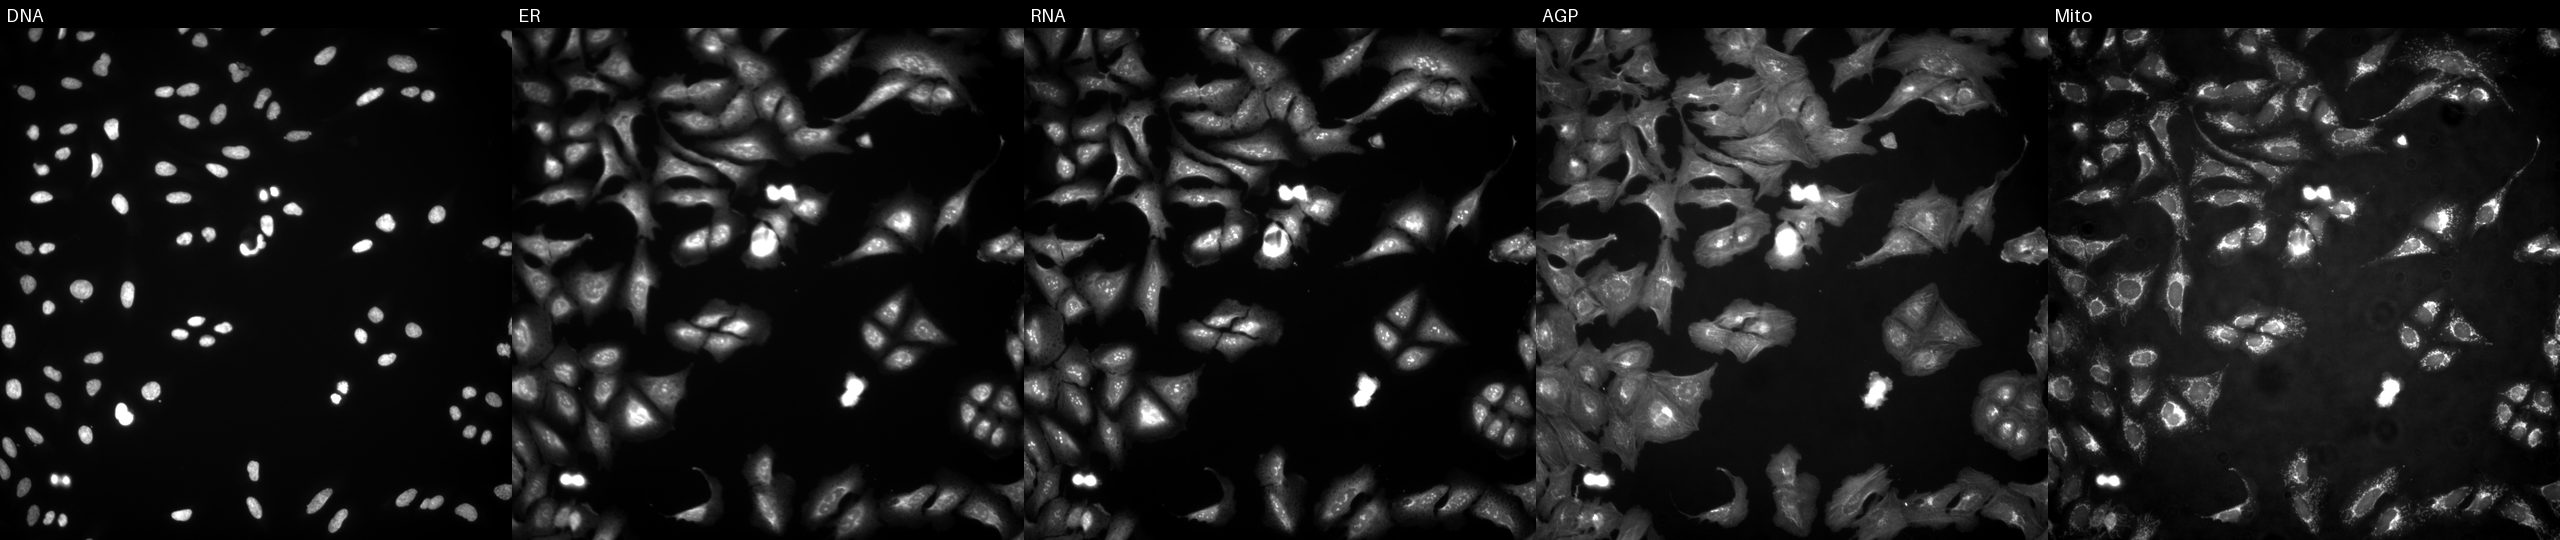
Five-channel Cell Painting image of U2OS cells with CNN2 overexpressed (ORF) (JUMP id JCP2022_905623). From left to right: DNA (nuclei); ER (endoplasmic reticulum); RNA (nucleoli and cytoplasmic RNA); AGP (actin cytoskeleton, Golgi, and plasma membrane); Mito (mitochondria).